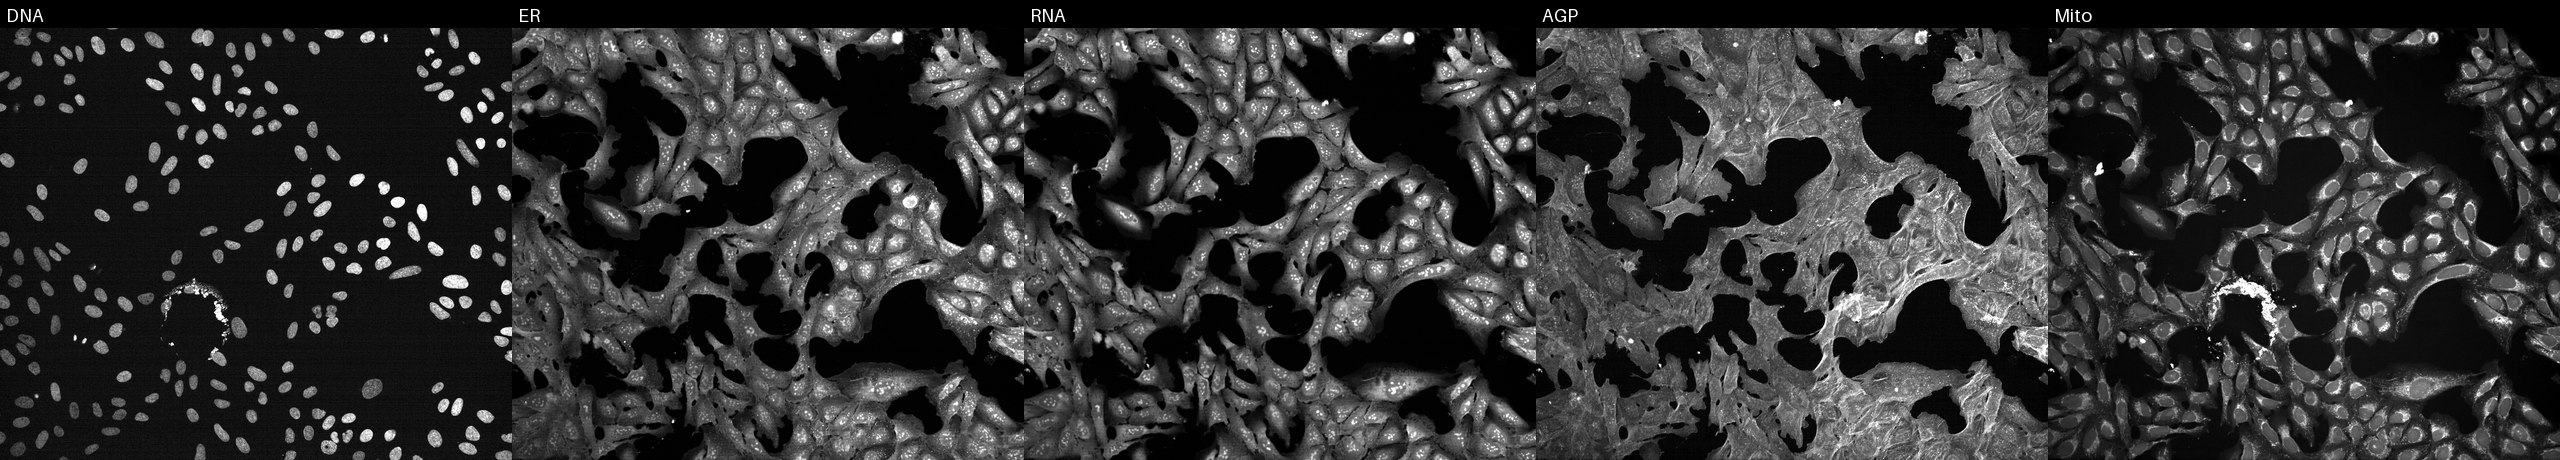
Panels show, left to right, DNA, ER, RNA, AGP, and Mito. U2OS osteosarcoma cells exposed to a small-molecule compound (InChIKey SNICXCGAKADSCV-UHFFFAOYSA-N) [SMILES: CN1CCCC1c1cccnc1]. Cell Painting assay, JUMP-CP dataset.